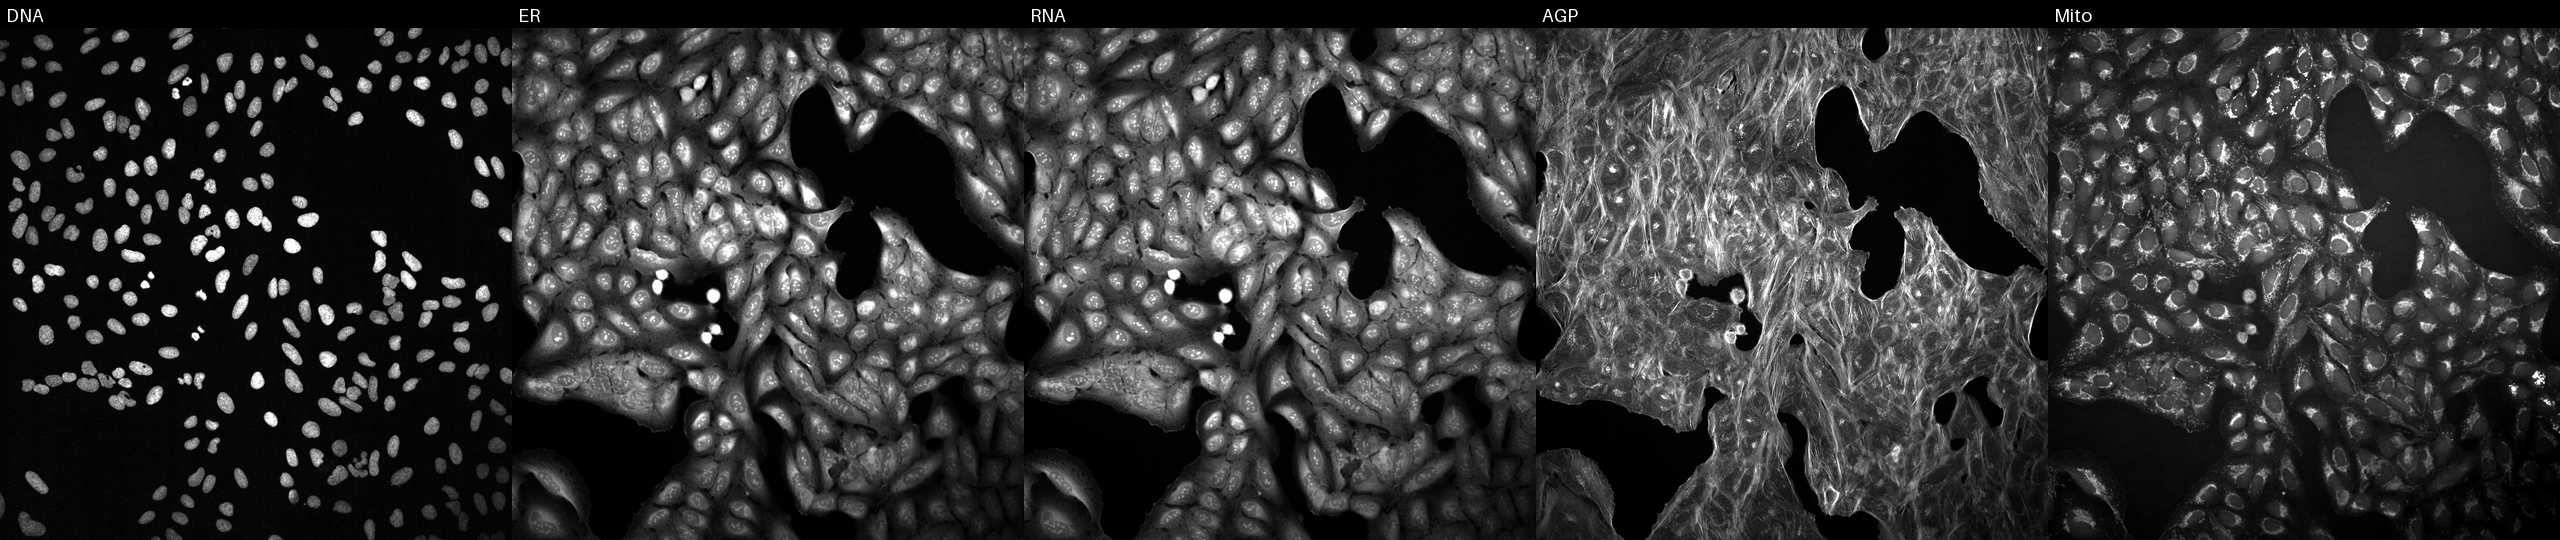
JUMP Cell Painting — COMPOUND plate. U2OS cells with an unidentified perturbation (not annotated in JUMP metadata). From left to right: DNA, ER, RNA, AGP, and Mito.